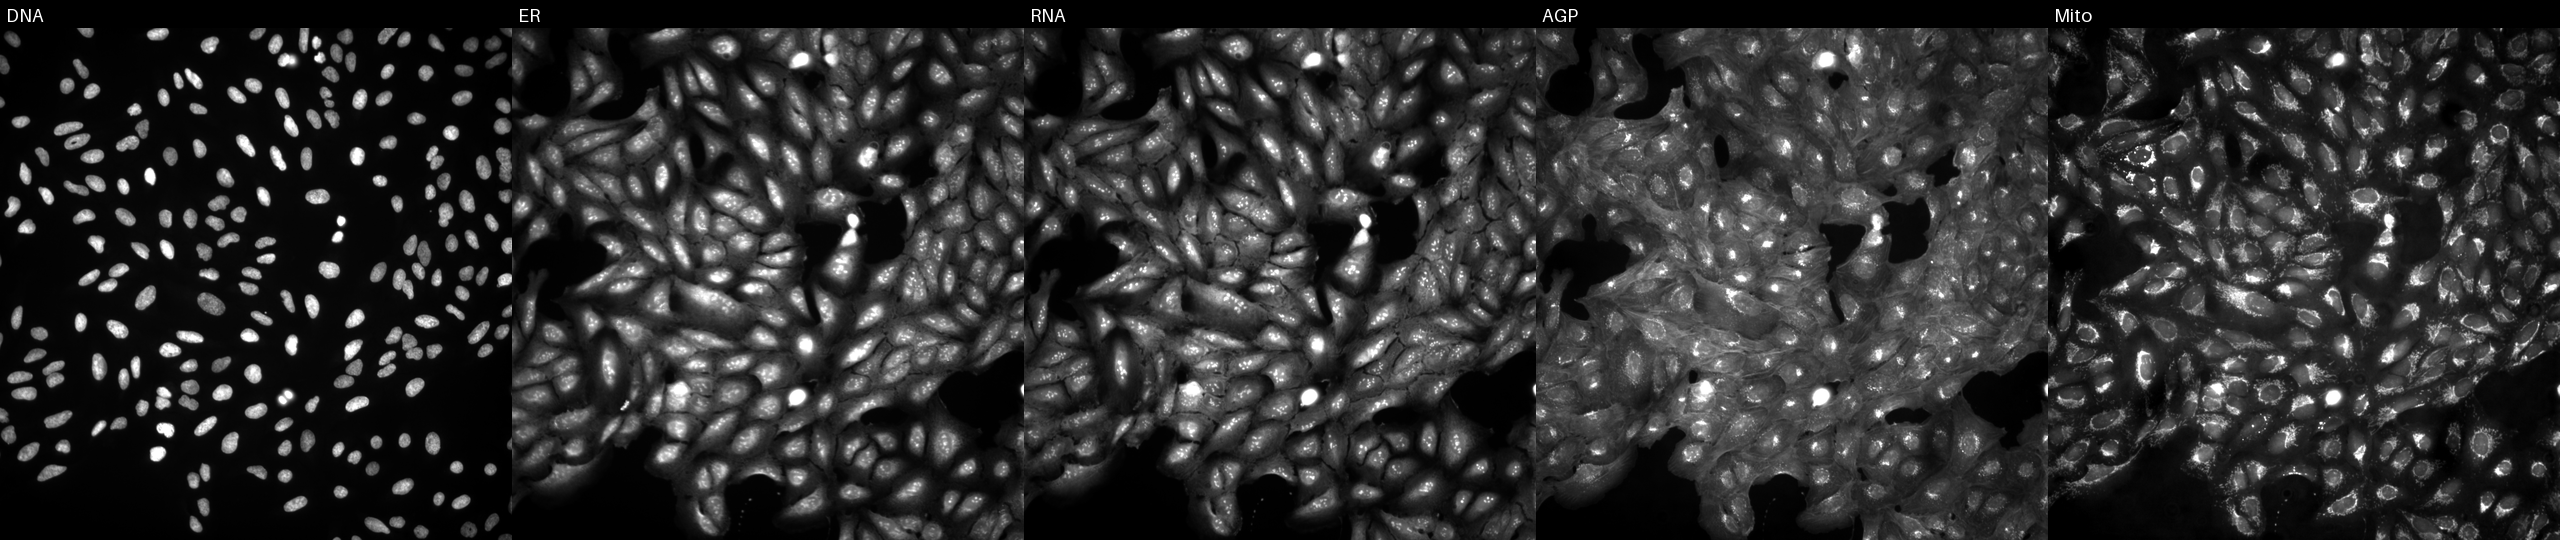
JUMP Cell Painting — ORF plate. U2OS cells in an empty control well (no perturbation) (JUMP id JCP2022_999999). Panels show, left to right, DNA, ER, RNA, AGP, and Mito.